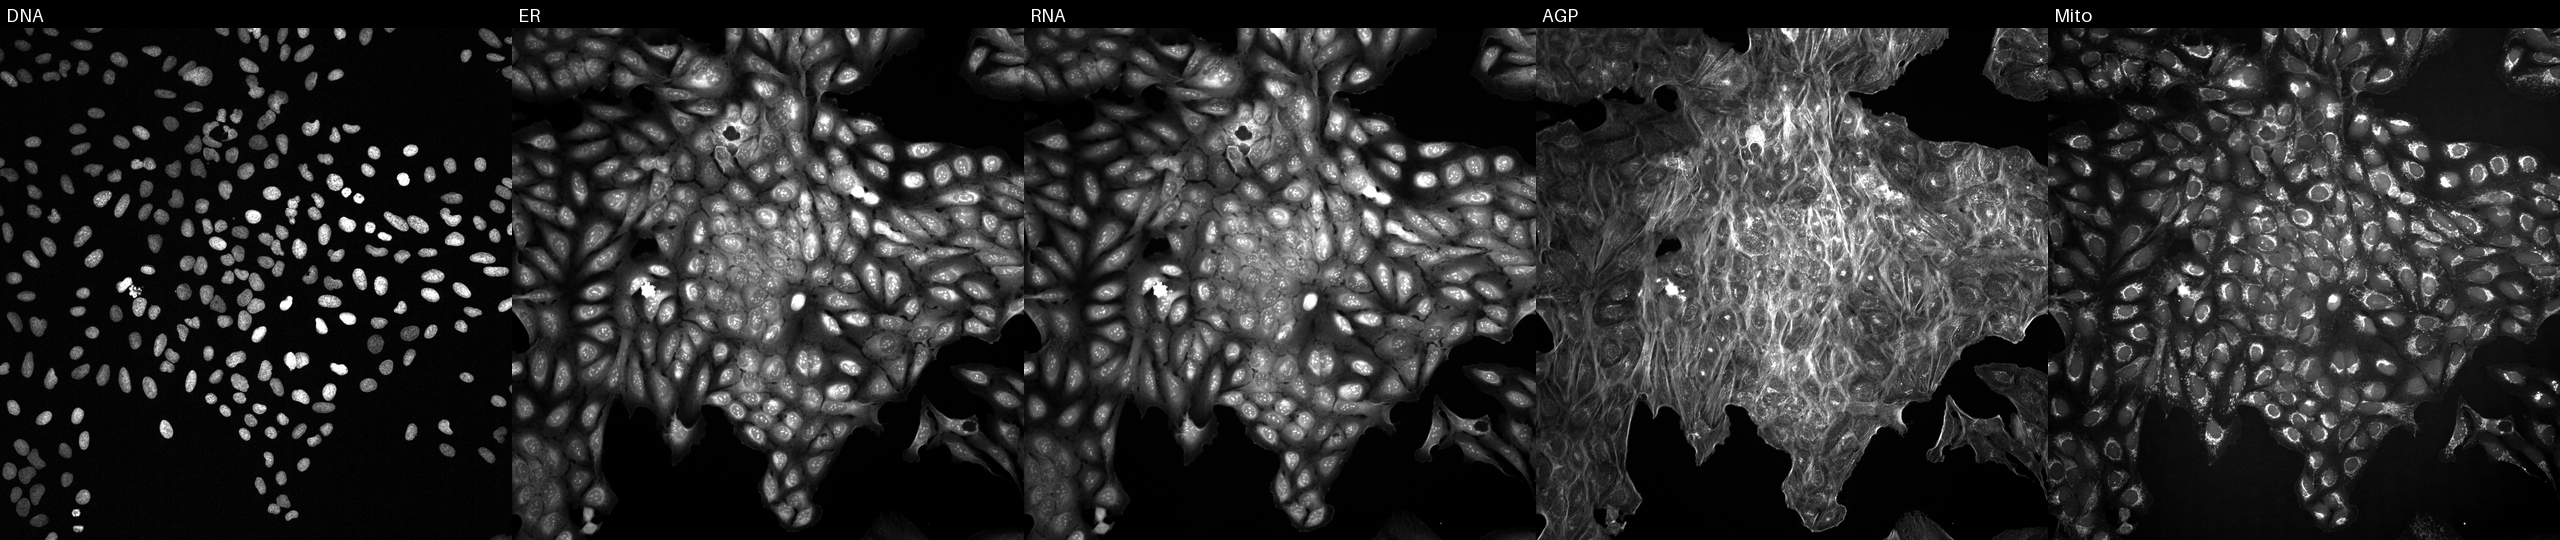
U2OS cells, Cell Painting assay, exposed to a small-molecule compound (InChIKey ZYFQNPOOTLRDPJ-UHFFFAOYSA-N) (JUMP id JCP2022_116432). The five panels, left to right, show Hoechst 33342, concanavalin A, SYTO 14, phalloidin and WGA, MitoTracker. Each panel is percentile-stretched 16-bit fluorescence. Source 2, plate 1053601763, well K20.